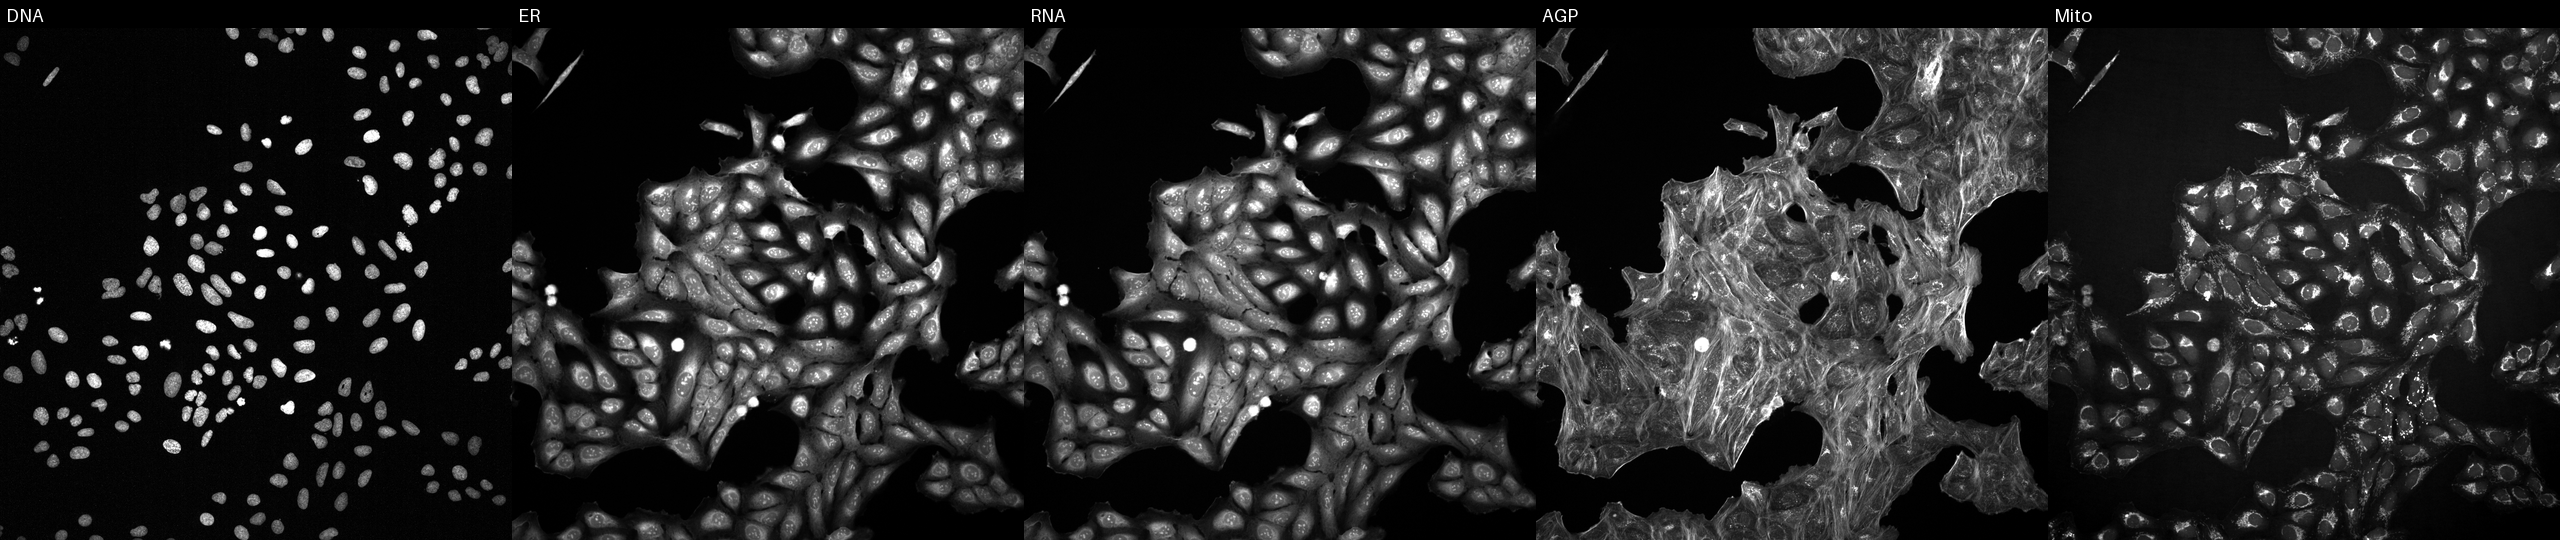
U2OS cells, Cell Painting assay, treated with DMSO vehicle only (negative control) (JUMP id JCP2022_033924). Panels show, left to right, DNA (nuclei); ER (endoplasmic reticulum); RNA (nucleoli and cytoplasmic RNA); AGP (actin cytoskeleton, Golgi, and plasma membrane); Mito (mitochondria). Each panel is percentile-stretched 16-bit fluorescence. Source 2, plate 1053601756, well D02.